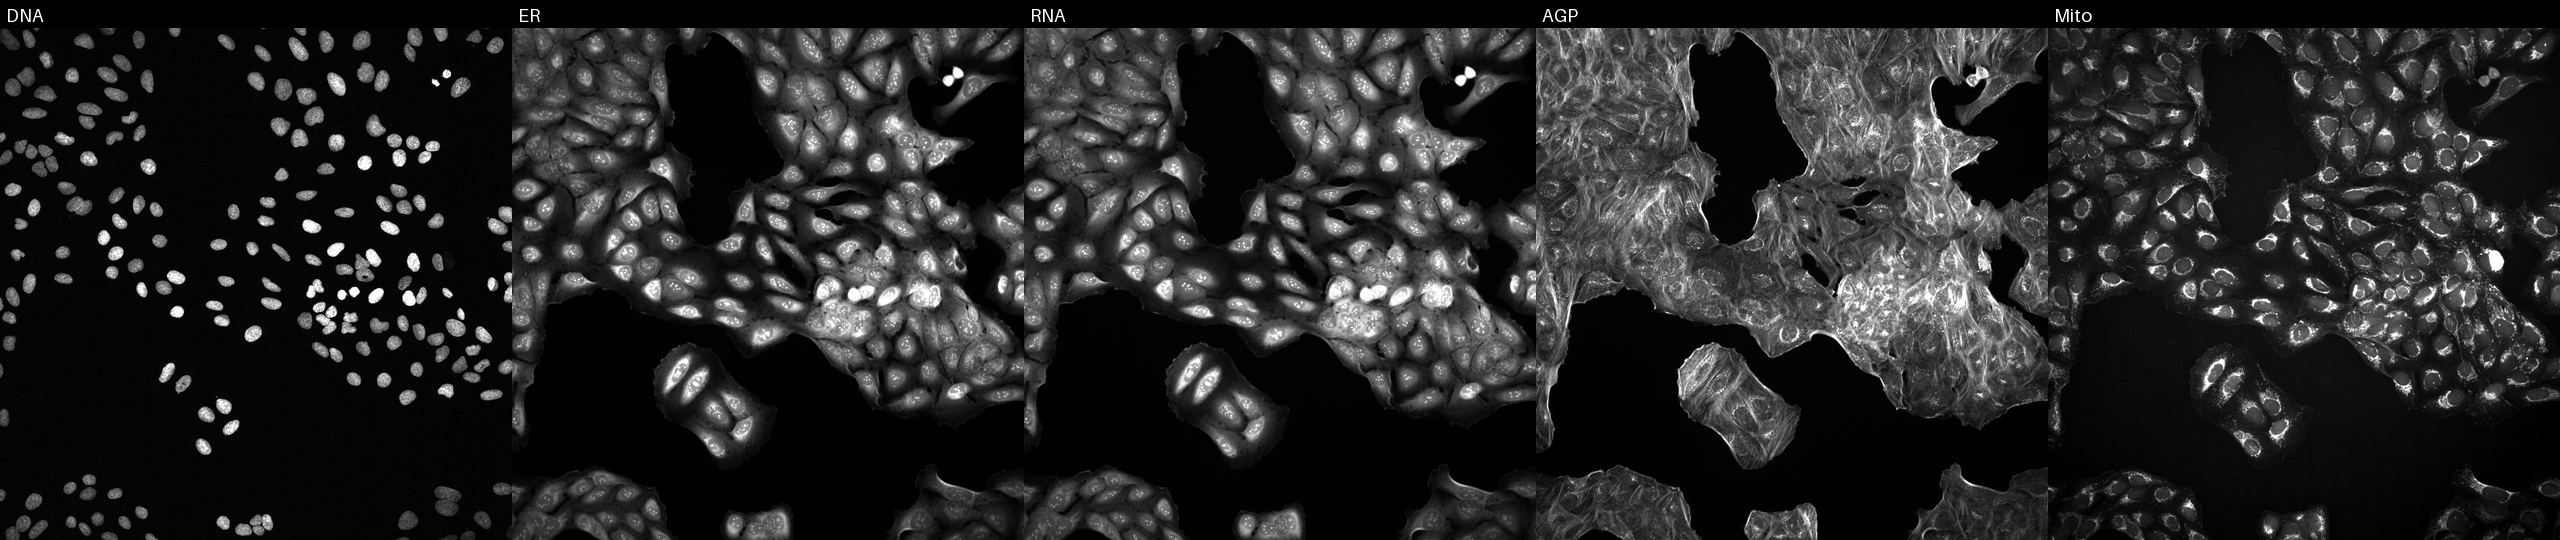
Five-channel Cell Painting image of U2OS cells with an unidentified perturbation (not annotated in JUMP metadata). From left to right: DNA (nuclei); ER (endoplasmic reticulum); RNA (nucleoli and cytoplasmic RNA); AGP (actin cytoskeleton, Golgi, and plasma membrane); Mito (mitochondria).